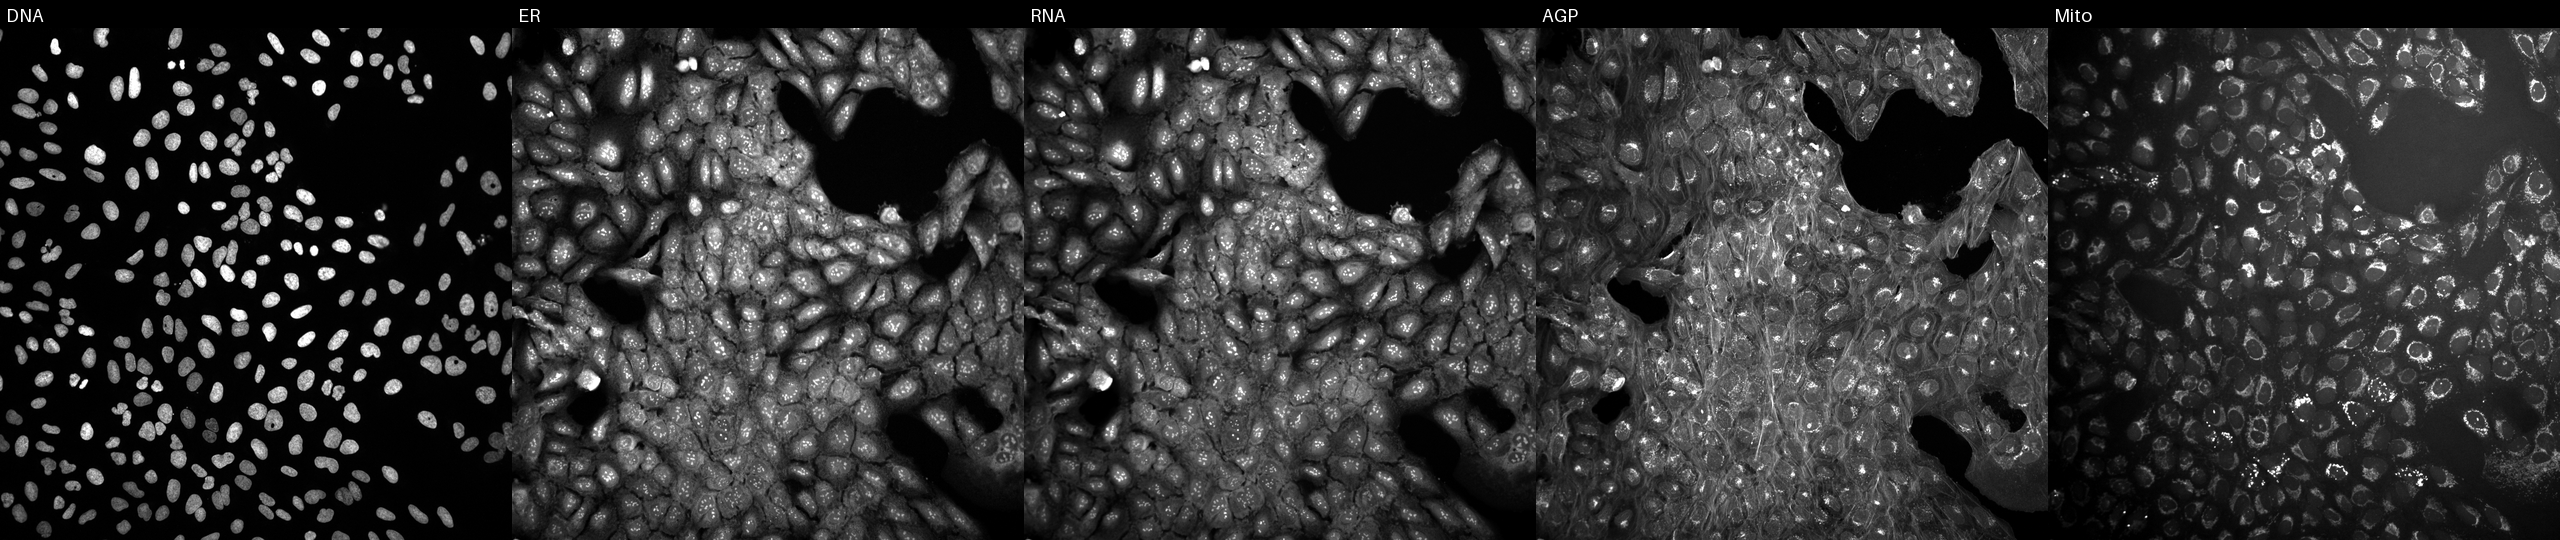
JUMP Cell Painting — COMPOUND plate. U2OS cells in an empty control well (no perturbation). The five panels, left to right, show Hoechst 33342, concanavalin A, SYTO 14, phalloidin and WGA, MitoTracker.